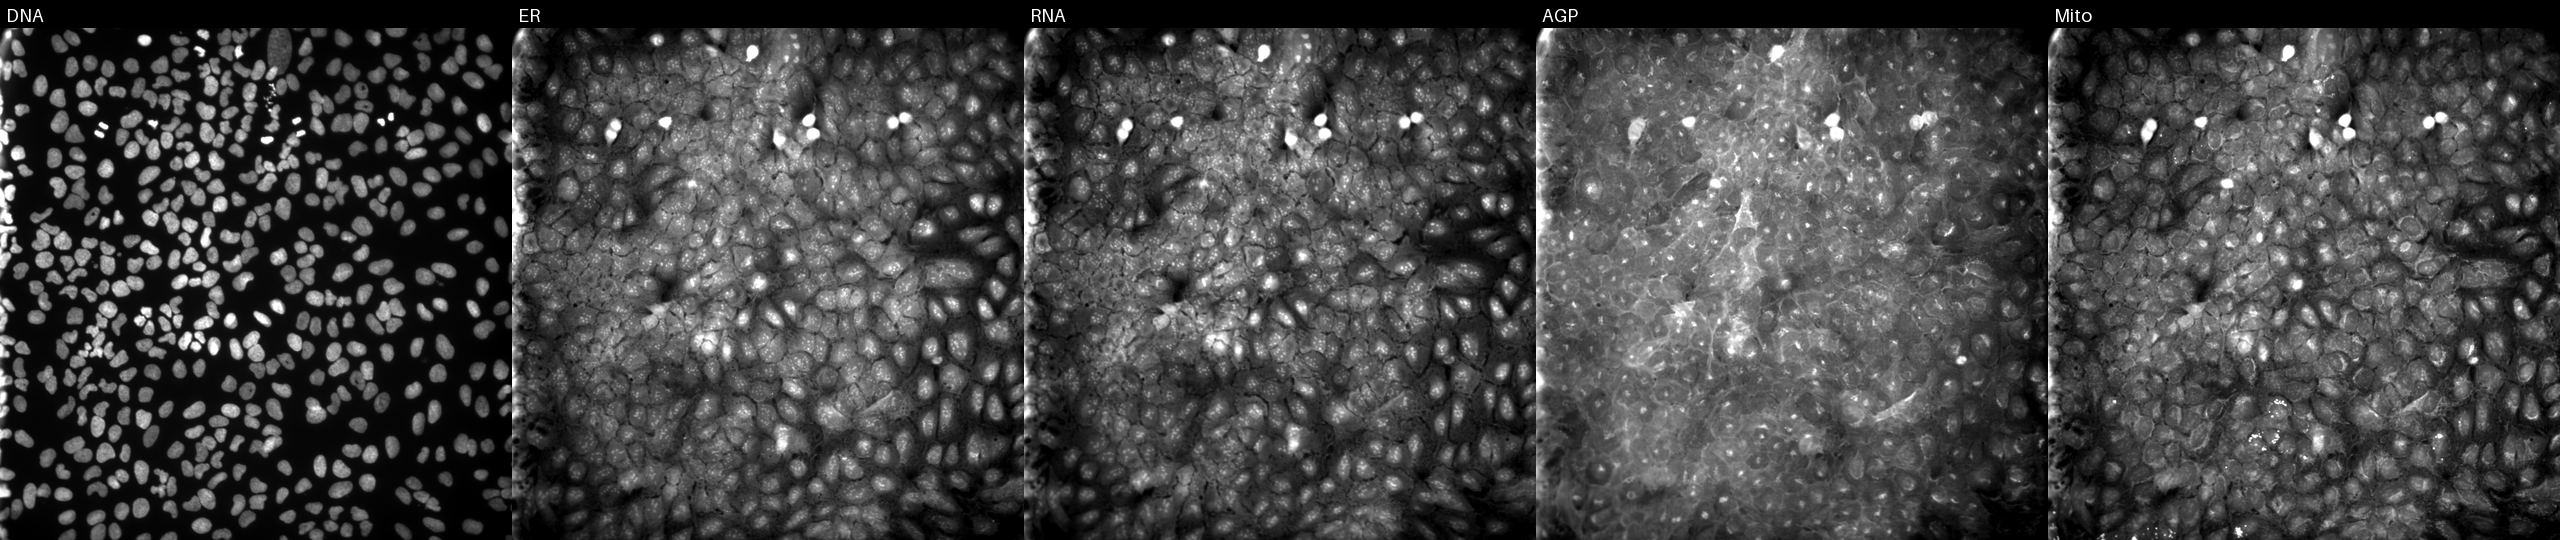
JUMP Cell Painting — COMPOUND plate. U2OS cells exposed to a small-molecule compound (InChIKey SQWRRIBOMCTTSQ-UHFFFAOYSA-N) [SMILES: O=C(CSc1nnc(-c2ccco2)c(-c2ccco2)n1)Nc1ccc(Br)cc1]. From left to right: DNA, ER, RNA, AGP, and Mito. Source 9, plate GR00003381, well T13.